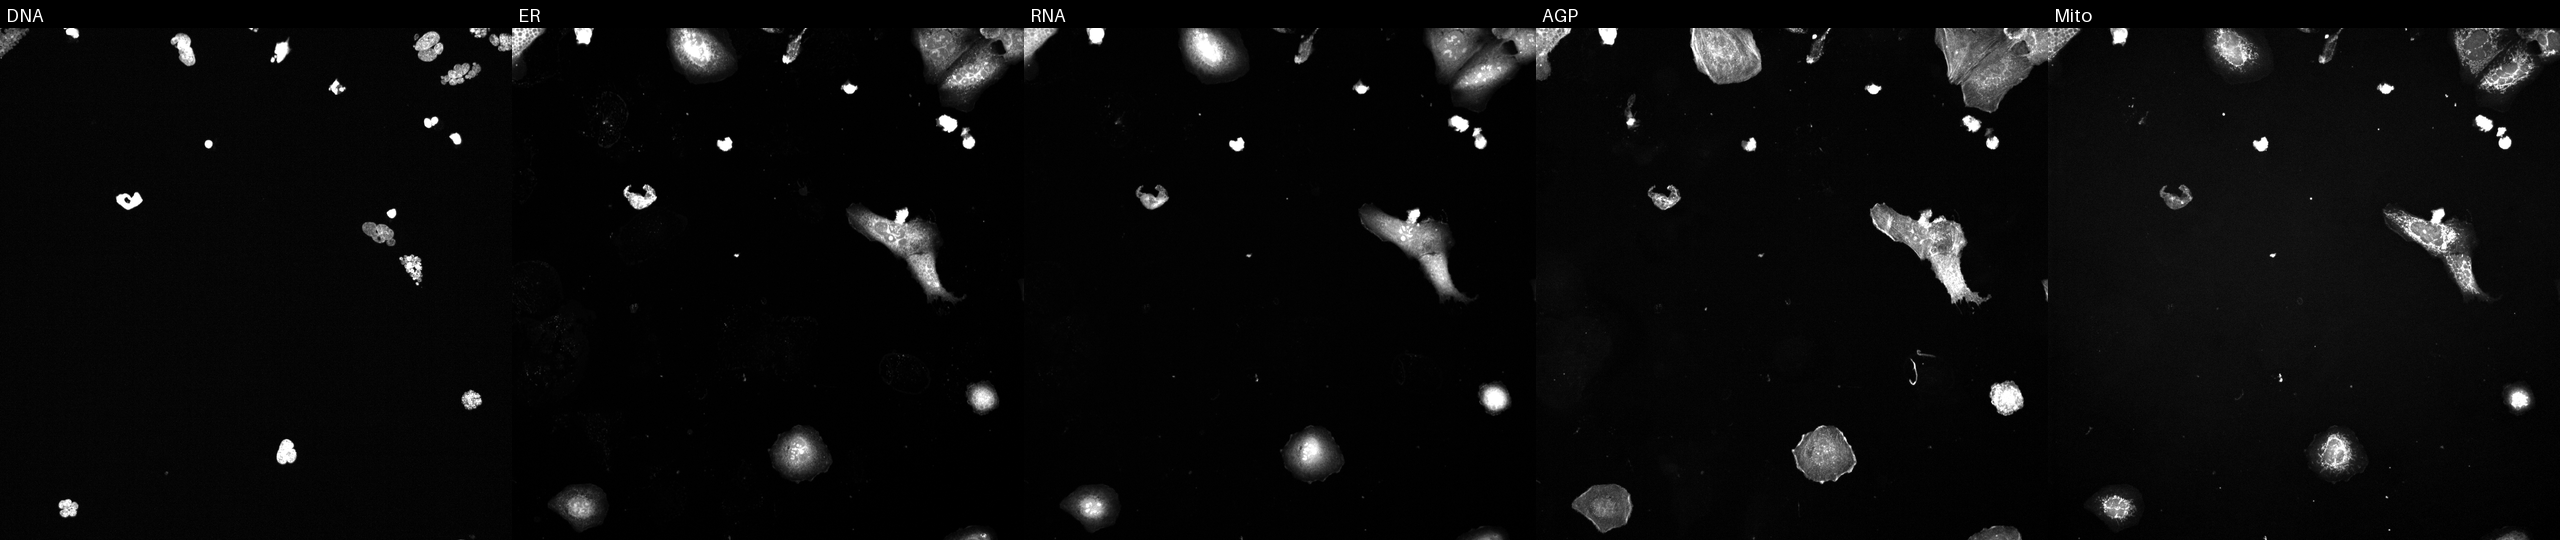
Channels (left→right): DNA (nuclei); ER (endoplasmic reticulum); RNA (nucleoli and cytoplasmic RNA); AGP (actin cytoskeleton, Golgi, and plasma membrane); Mito (mitochondria). U2OS osteosarcoma cells perturbed with a small-molecule compound (InChIKey RAOCRURYZCVHMG-UHFFFAOYSA-N) (JUMP id JCP2022_077096). Cell Painting assay, JUMP-CP dataset. Source 6, plate 110000293093, well F11.